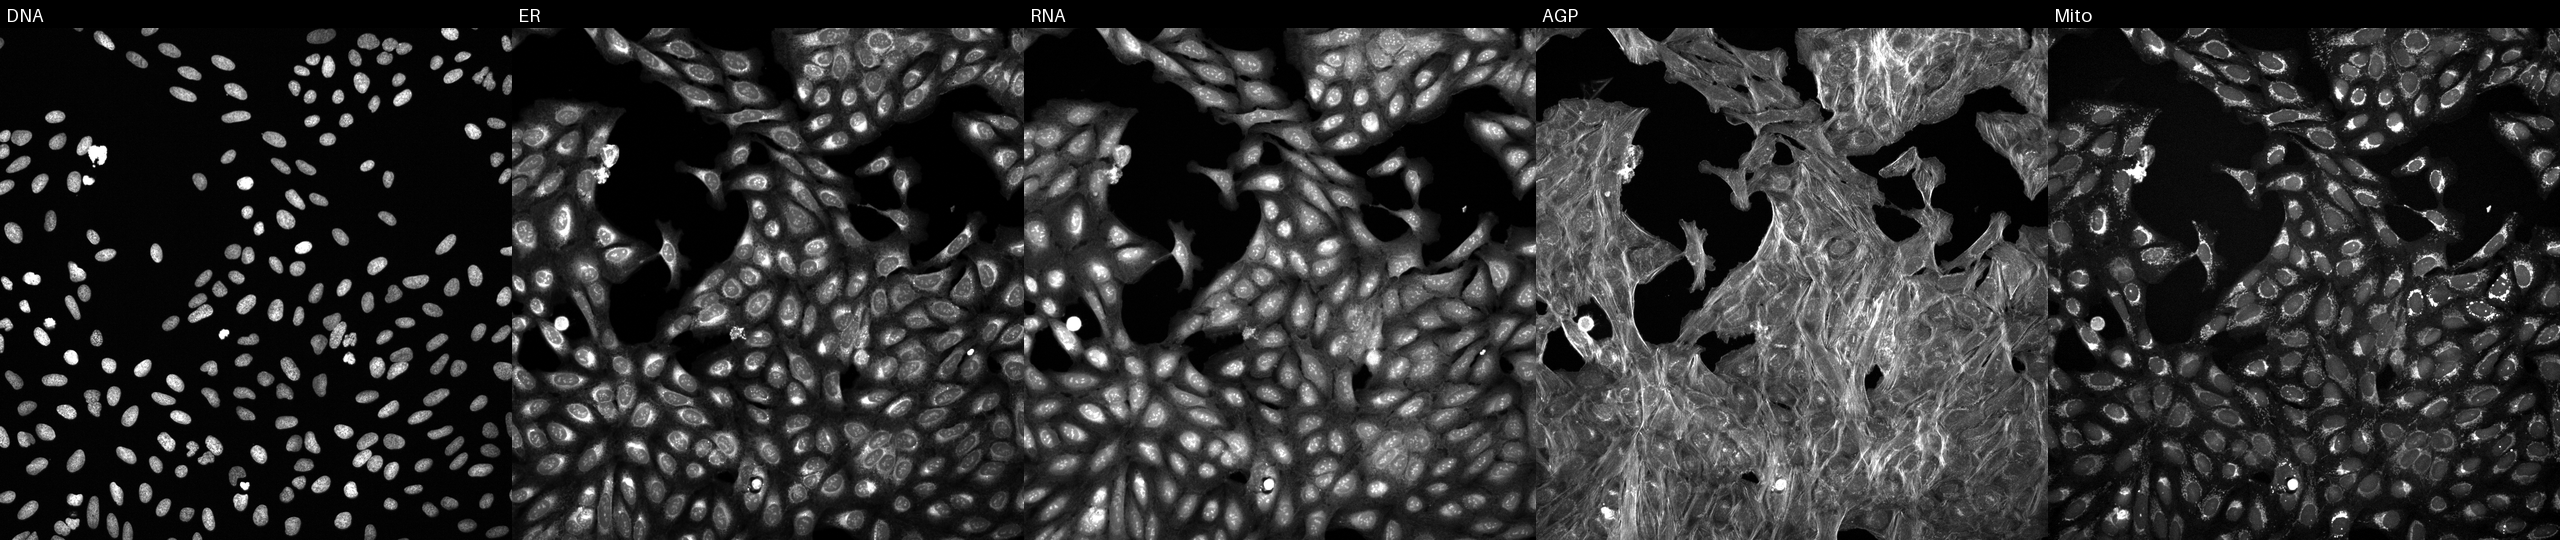
JUMP Cell Painting — TARGET2 plate. U2OS cells perturbed with a small-molecule compound (JUMP id JCP2022_106781). Panels show, left to right, Hoechst 33342, concanavalin A, SYTO 14, phalloidin and WGA, MitoTracker. Source 6, plate 110000293093, well J06.